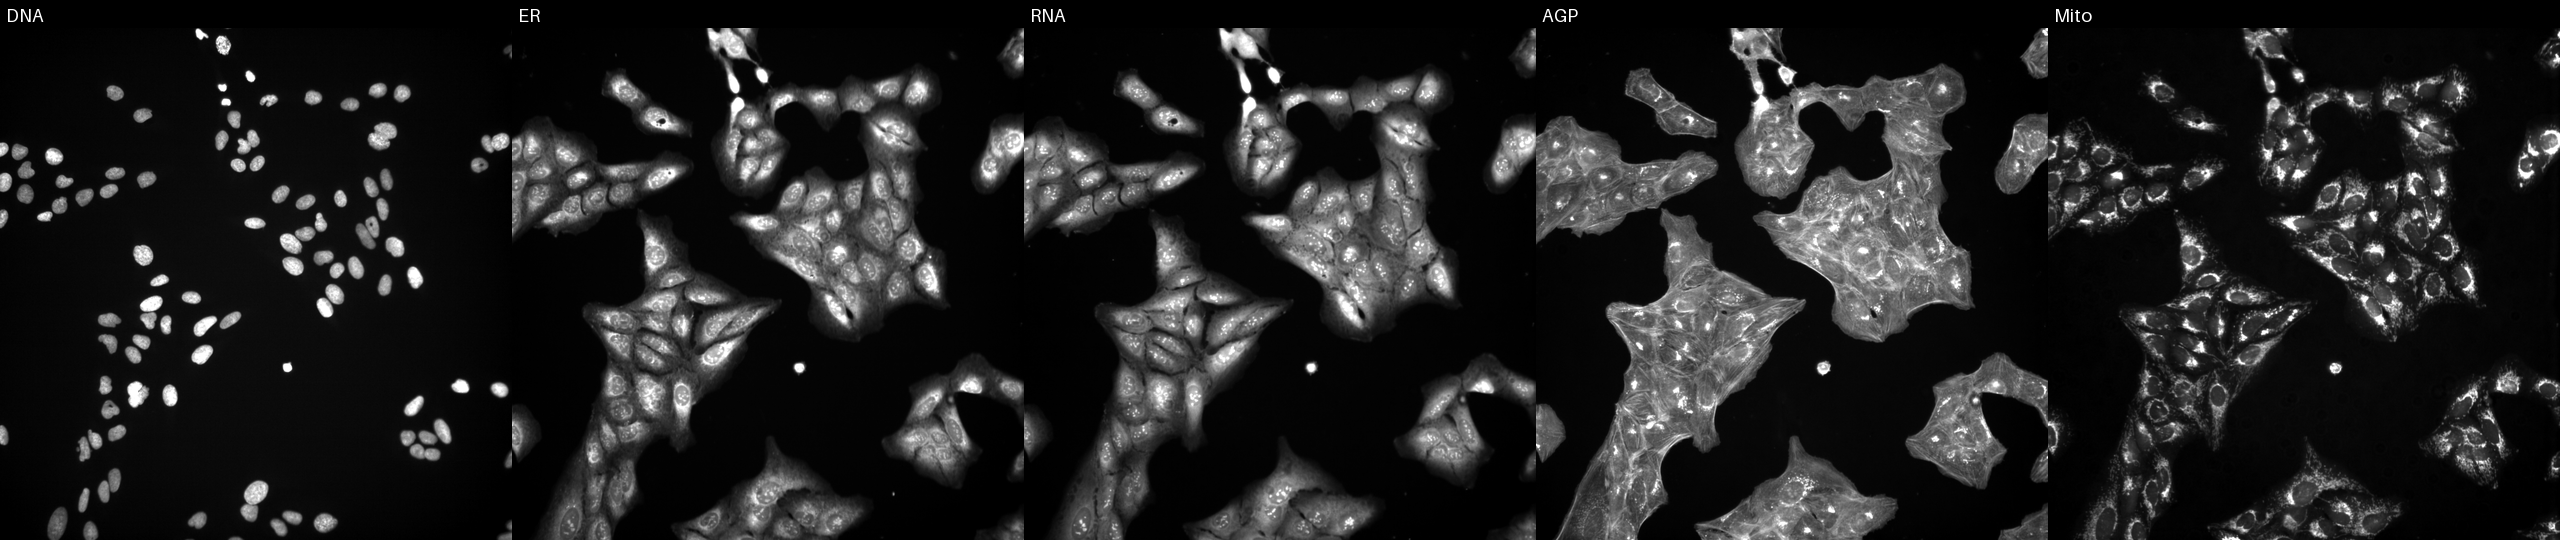
This image strip shows the five Cell Painting channels for a single field of U2OS cells perturbed with a small-molecule compound (InChIKey PMXCMJLOPOFPBT-UHFFFAOYSA-N). The five panels, left to right, show DNA, ER, RNA, AGP, and Mito.